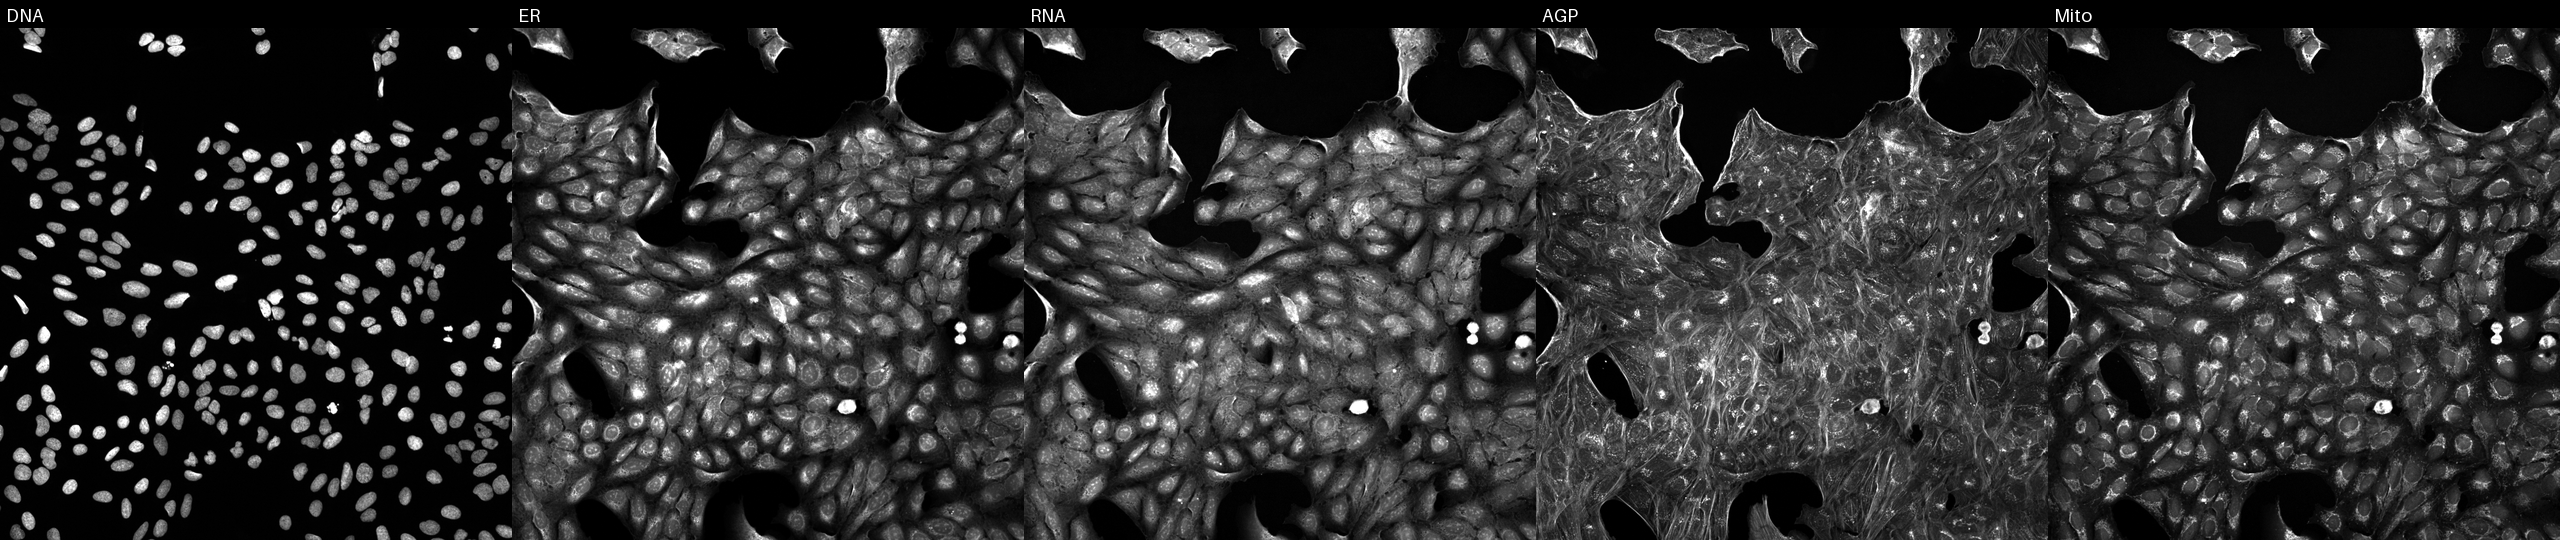
JUMP Cell Painting — TARGET2 plate. U2OS cells exposed to a small-molecule compound (InChIKey KUUJEXLRLIPQQJ-UHFFFAOYSA-N) (JUMP id JCP2022_047143). From left to right: DNA (nuclei); ER (endoplasmic reticulum); RNA (nucleoli and cytoplasmic RNA); AGP (actin cytoskeleton, Golgi, and plasma membrane); Mito (mitochondria). Source 5, plate ACPJUM012, well K04.